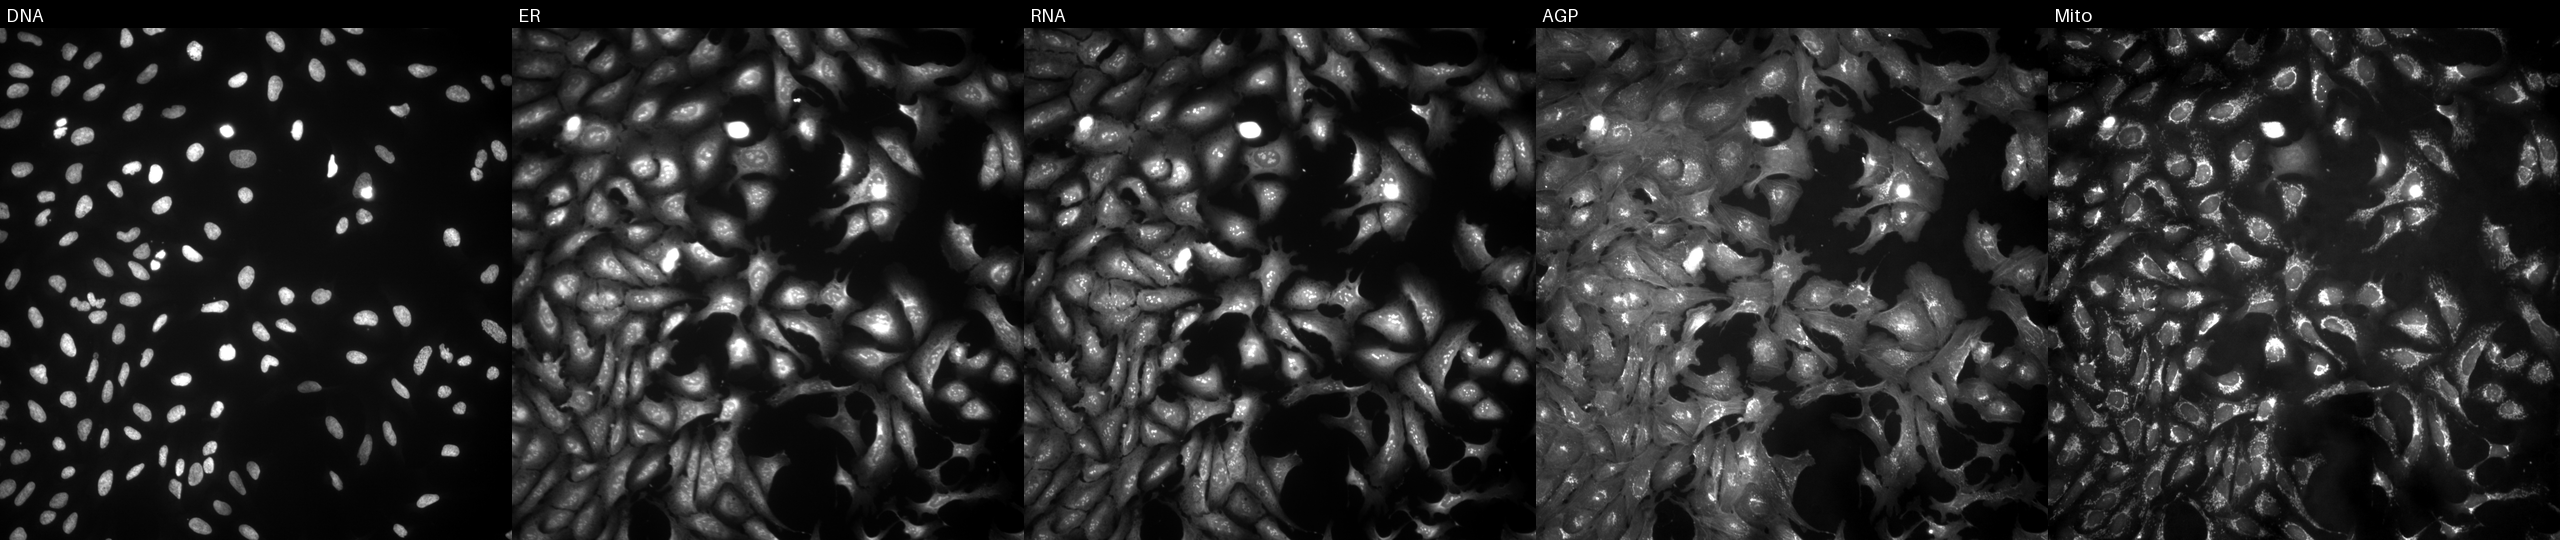
This image strip shows the five Cell Painting channels for a single field of U2OS cells transduced with an ORF construct for SKIL (JUMP id JCP2022_913013). Channels (left→right): DNA (nuclei); ER (endoplasmic reticulum); RNA (nucleoli and cytoplasmic RNA); AGP (actin cytoskeleton, Golgi, and plasma membrane); Mito (mitochondria). Source 4, plate BR00123506, well G02.